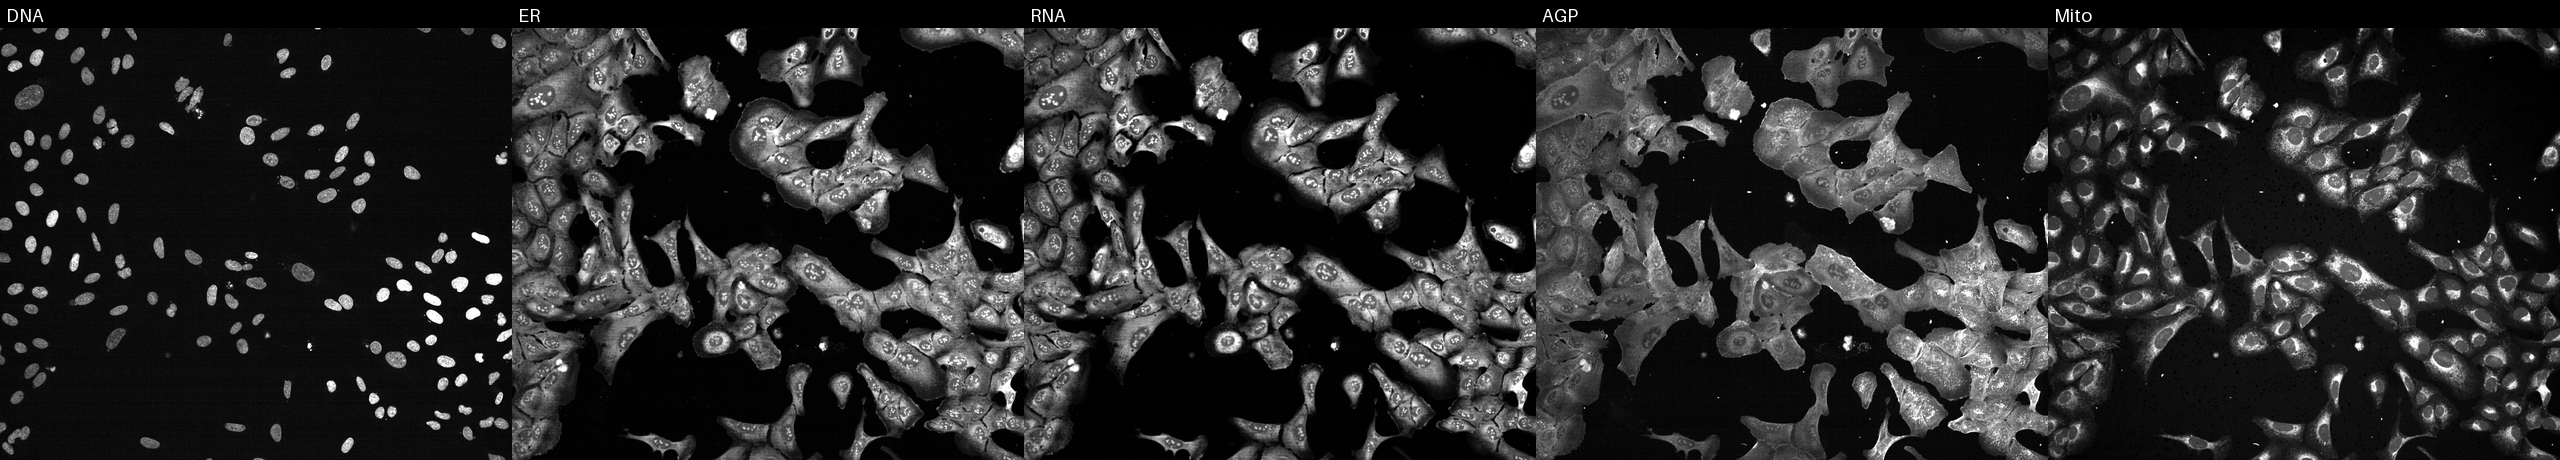
Five-channel Cell Painting image of U2OS cells CRISPR-edited to disrupt MYH4 (JUMP id JCP2022_804366). From left to right: DNA, ER, RNA, AGP, and Mito.